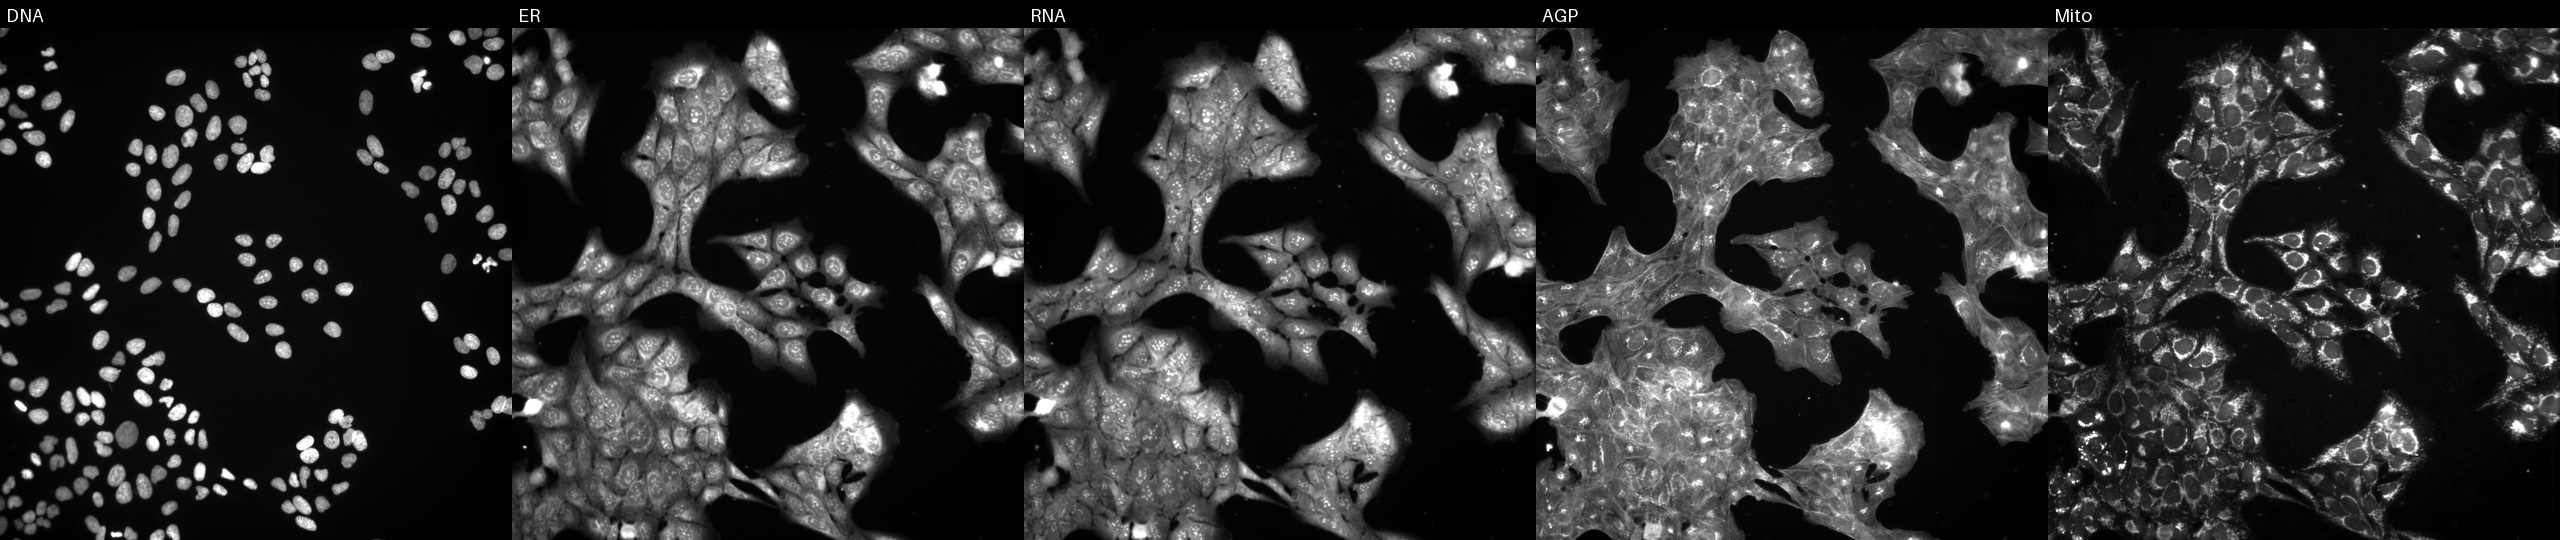
JUMP Cell Painting — COMPOUND plate. U2OS cells treated with LY2109761 (positive-control compound). Channels (left→right): DNA (nuclei); ER (endoplasmic reticulum); RNA (nucleoli and cytoplasmic RNA); AGP (actin cytoskeleton, Golgi, and plasma membrane); Mito (mitochondria).